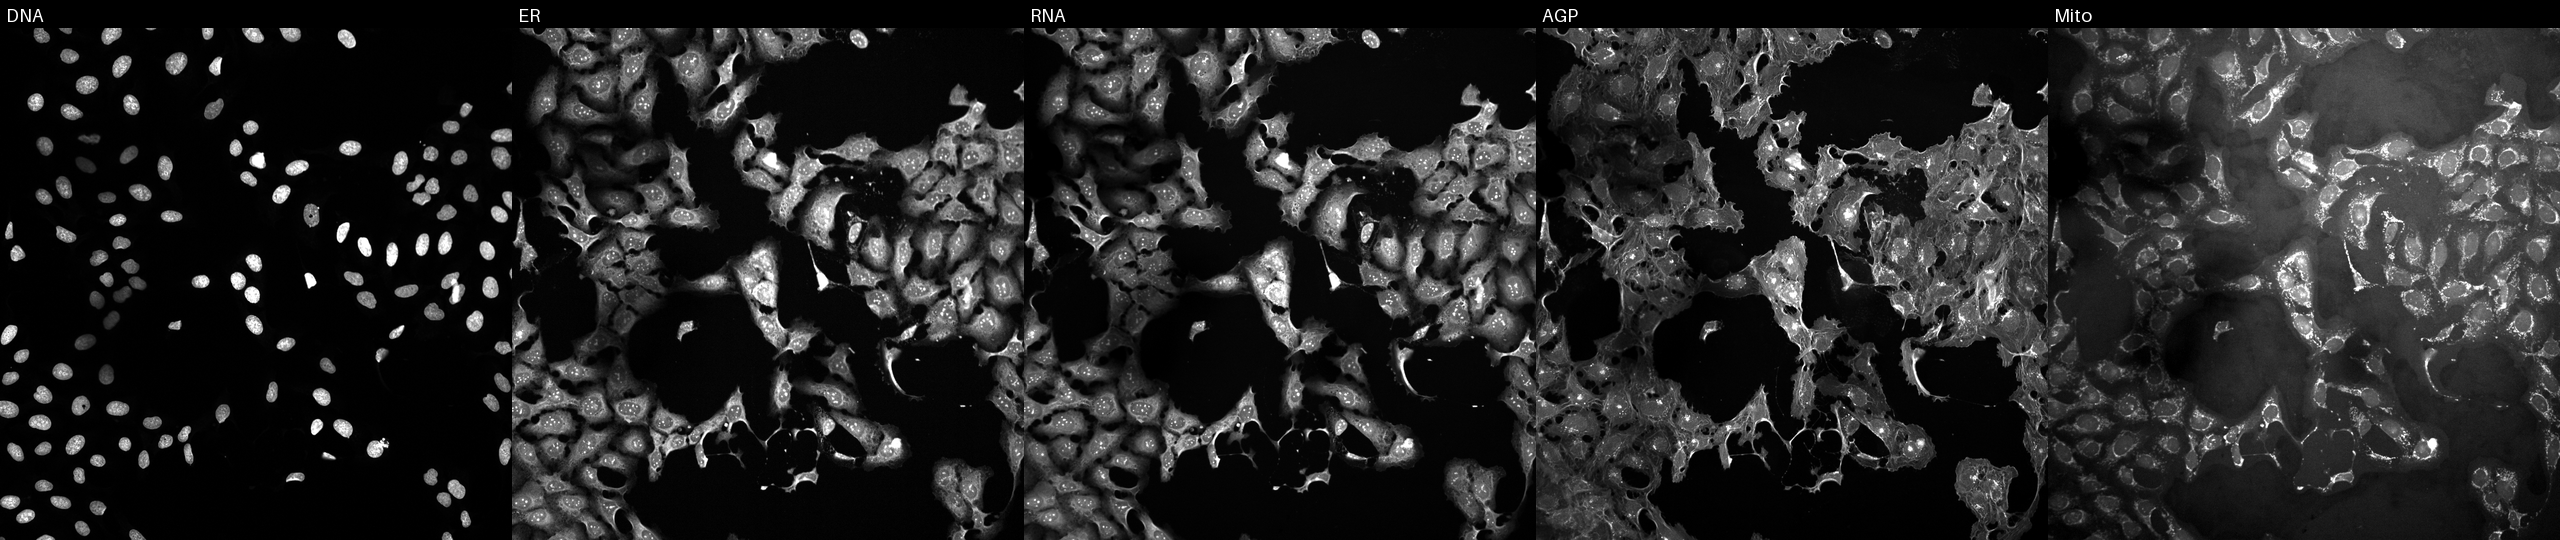
High-content fluorescence microscopy (Cell Painting). Cell line: U2OS. Perturbation: treated with FK-866 (positive-control compound) (JUMP id JCP2022_046054). Channels (left→right): DNA, ER, RNA, AGP, and Mito.